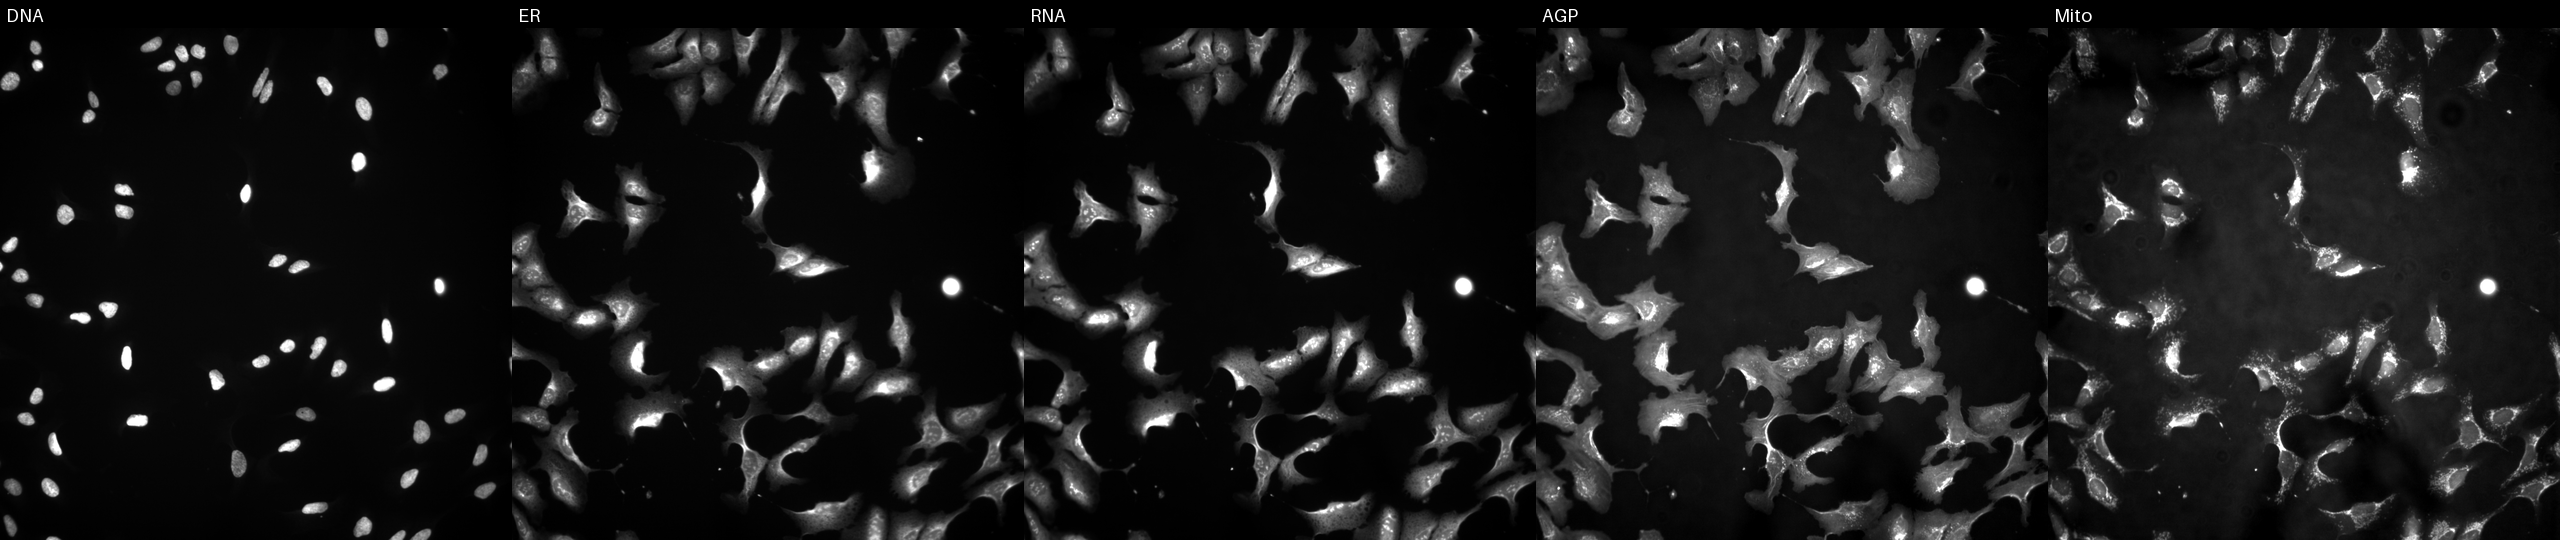
High-content fluorescence microscopy (Cell Painting). Cell line: U2OS. Perturbation: transduced with an ORF construct for NUP42. Channels (left→right): Hoechst 33342, concanavalin A, SYTO 14, phalloidin and WGA, MitoTracker.